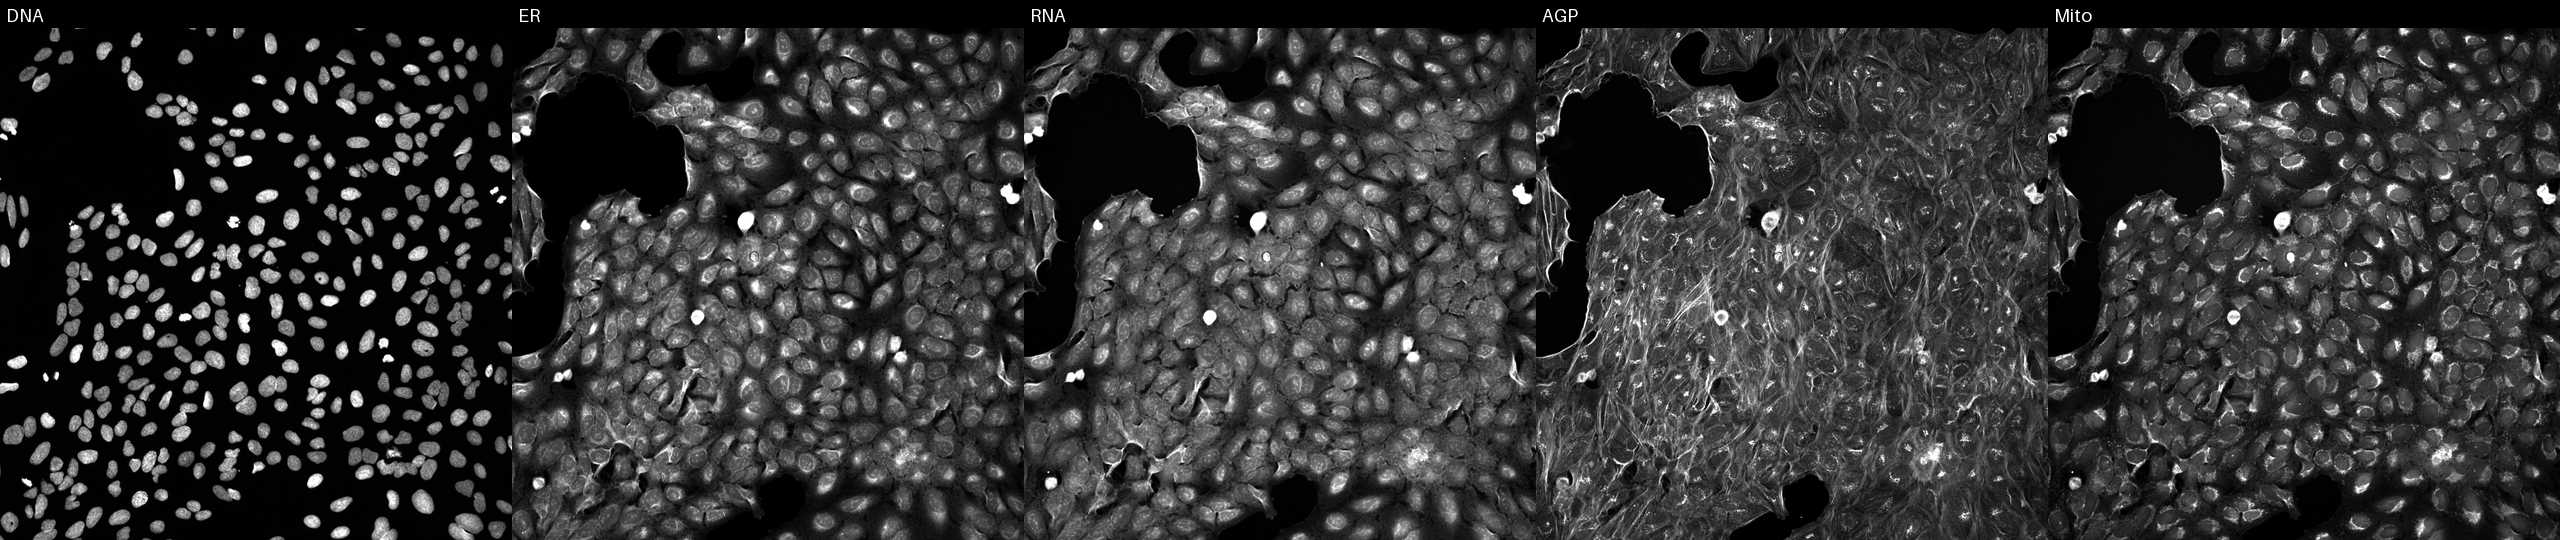
Five-channel Cell Painting image of U2OS cells perturbed with a small-molecule compound. Panels show, left to right, DNA, ER, RNA, AGP, and Mito.